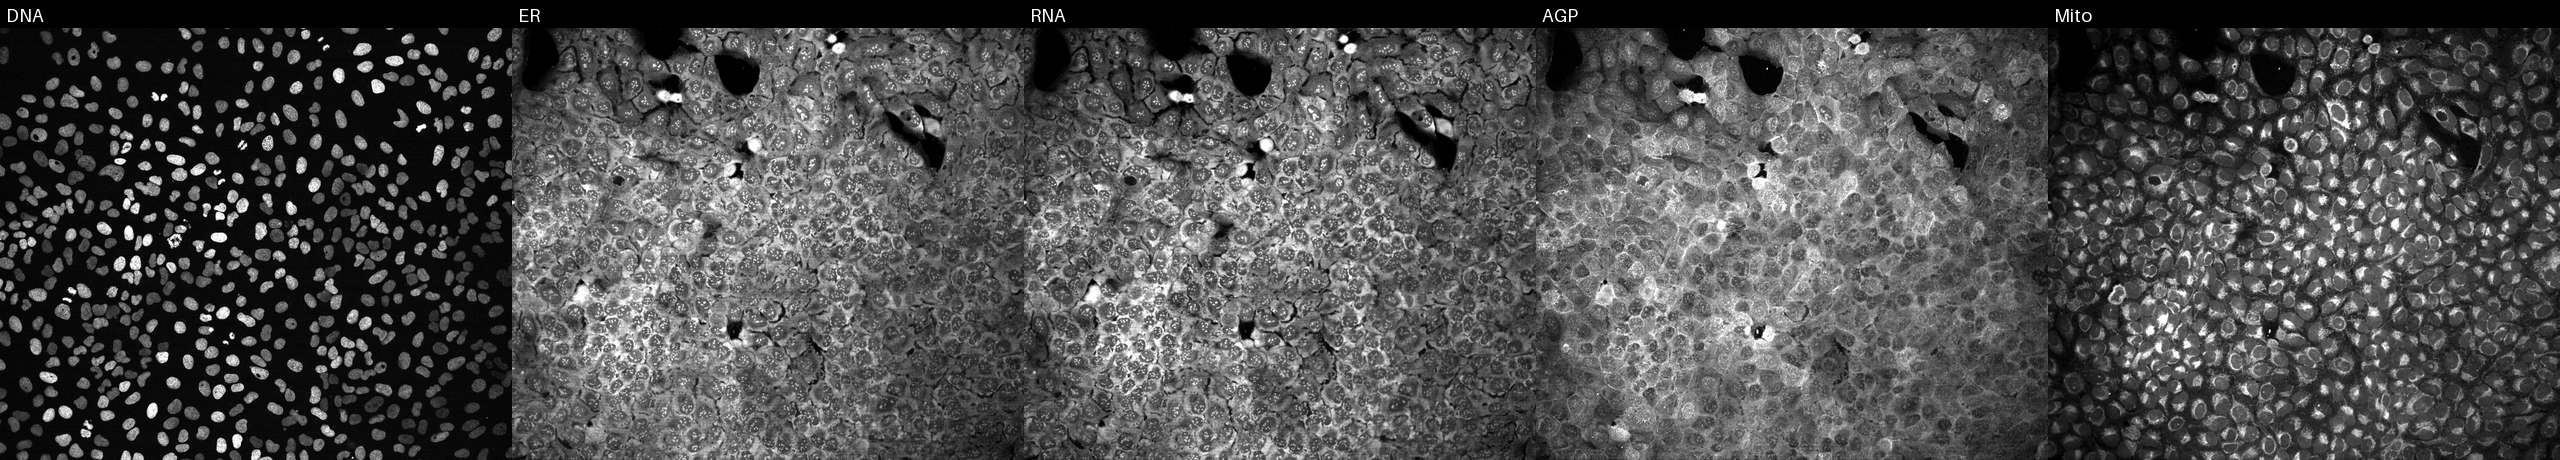
U2OS cells, Cell Painting assay, exposed to DMSO alone as a negative control. Channels (left→right): Hoechst 33342, concanavalin A, SYTO 14, phalloidin and WGA, MitoTracker. Each panel is percentile-stretched 16-bit fluorescence.